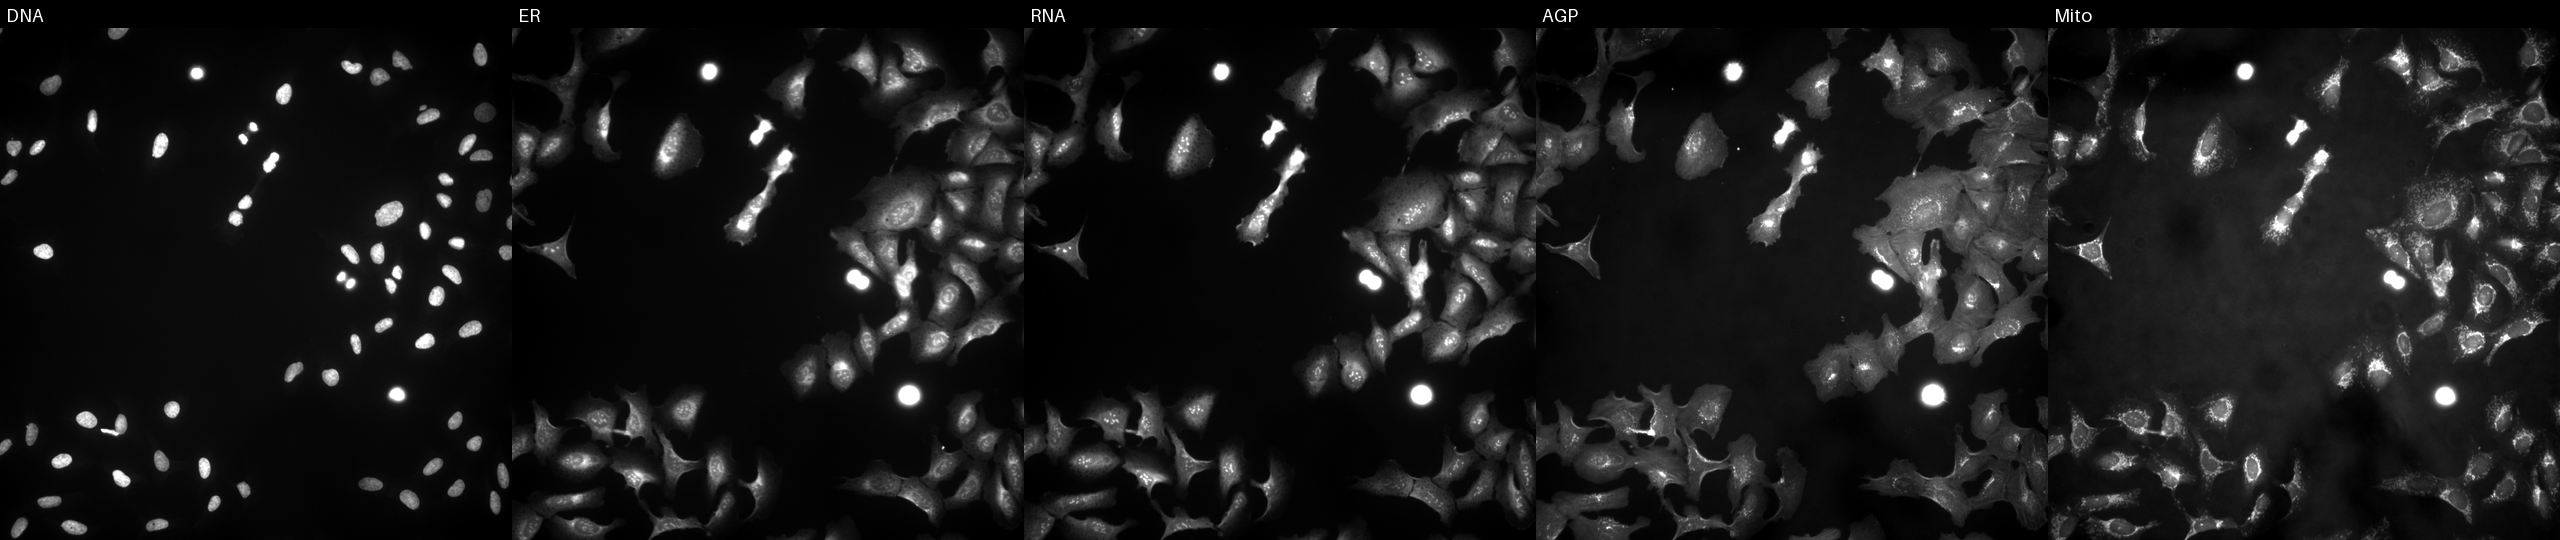
Channels (left→right): DNA (nuclei); ER (endoplasmic reticulum); RNA (nucleoli and cytoplasmic RNA); AGP (actin cytoskeleton, Golgi, and plasma membrane); Mito (mitochondria). U2OS osteosarcoma cells transduced with an ORF construct for VEGFC. Cell Painting assay, JUMP-CP dataset. Source 4, plate BR00123506, well J14.